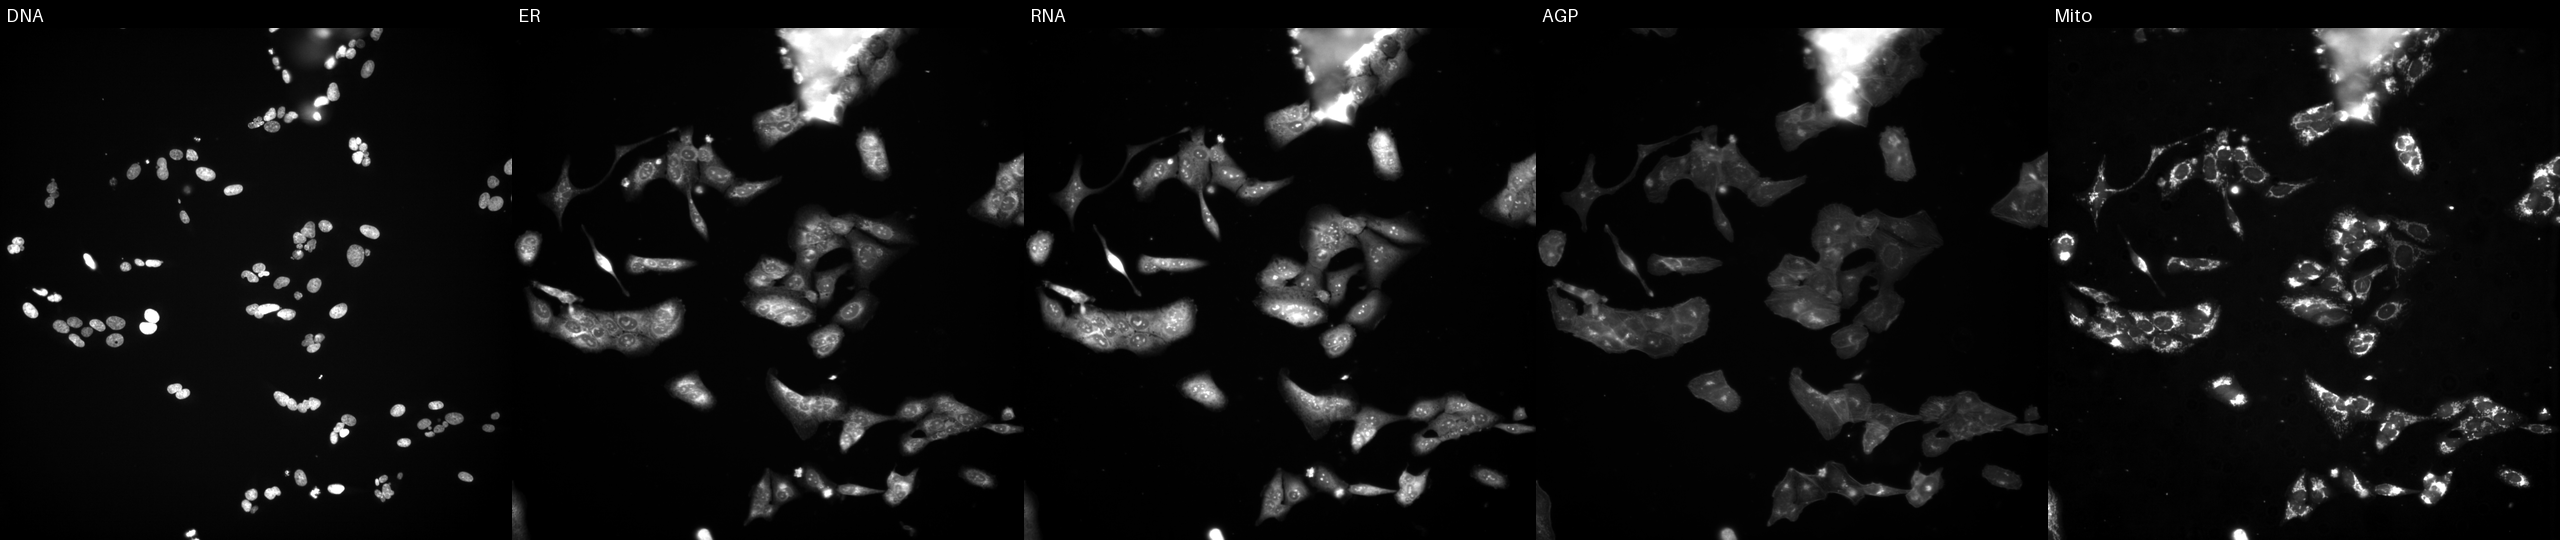
High-content fluorescence microscopy (Cell Painting). Cell line: U2OS. Perturbation: perturbed with a small-molecule compound (InChIKey FLVVAYJIHWYZCI-UHFFFAOYSA-N) [SMILES: CC(=O)N=c1[nH]c(C)c(-c2csc(=Nc3ccc(C)cc3)[nH]2)s1]. Panels show, left to right, DNA (nuclei); ER (endoplasmic reticulum); RNA (nucleoli and cytoplasmic RNA); AGP (actin cytoskeleton, Golgi, and plasma membrane); Mito (mitochondria).